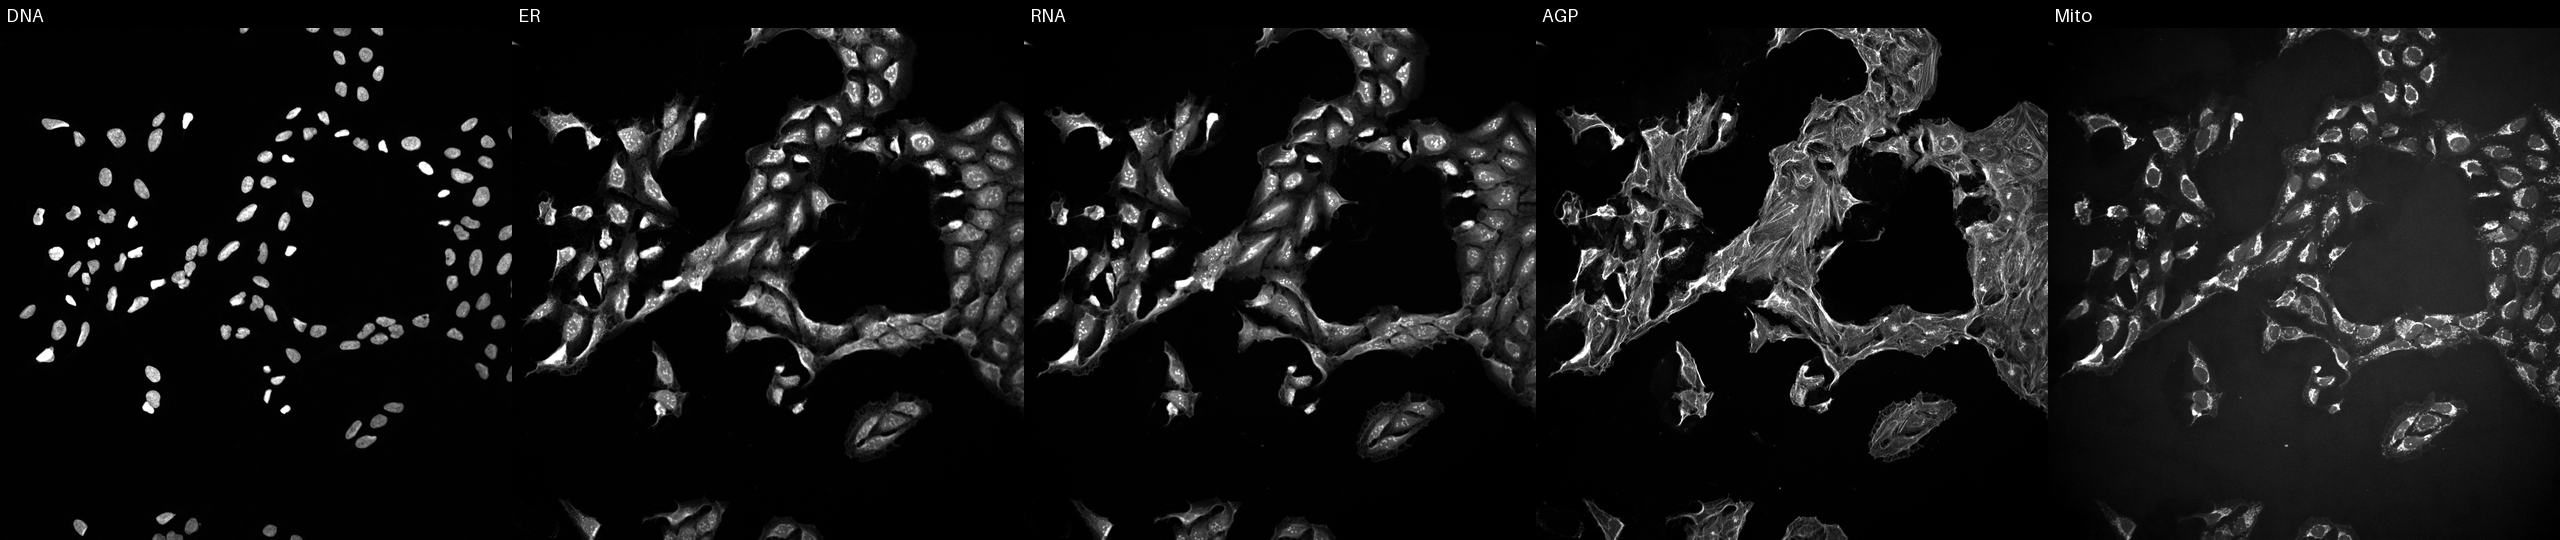
High-content fluorescence microscopy (Cell Painting). Cell line: U2OS. Perturbation: perturbed with a small-molecule compound. Panels show, left to right, DNA, ER, RNA, AGP, and Mito. Source 10, plate Dest210726-160150, well A03.